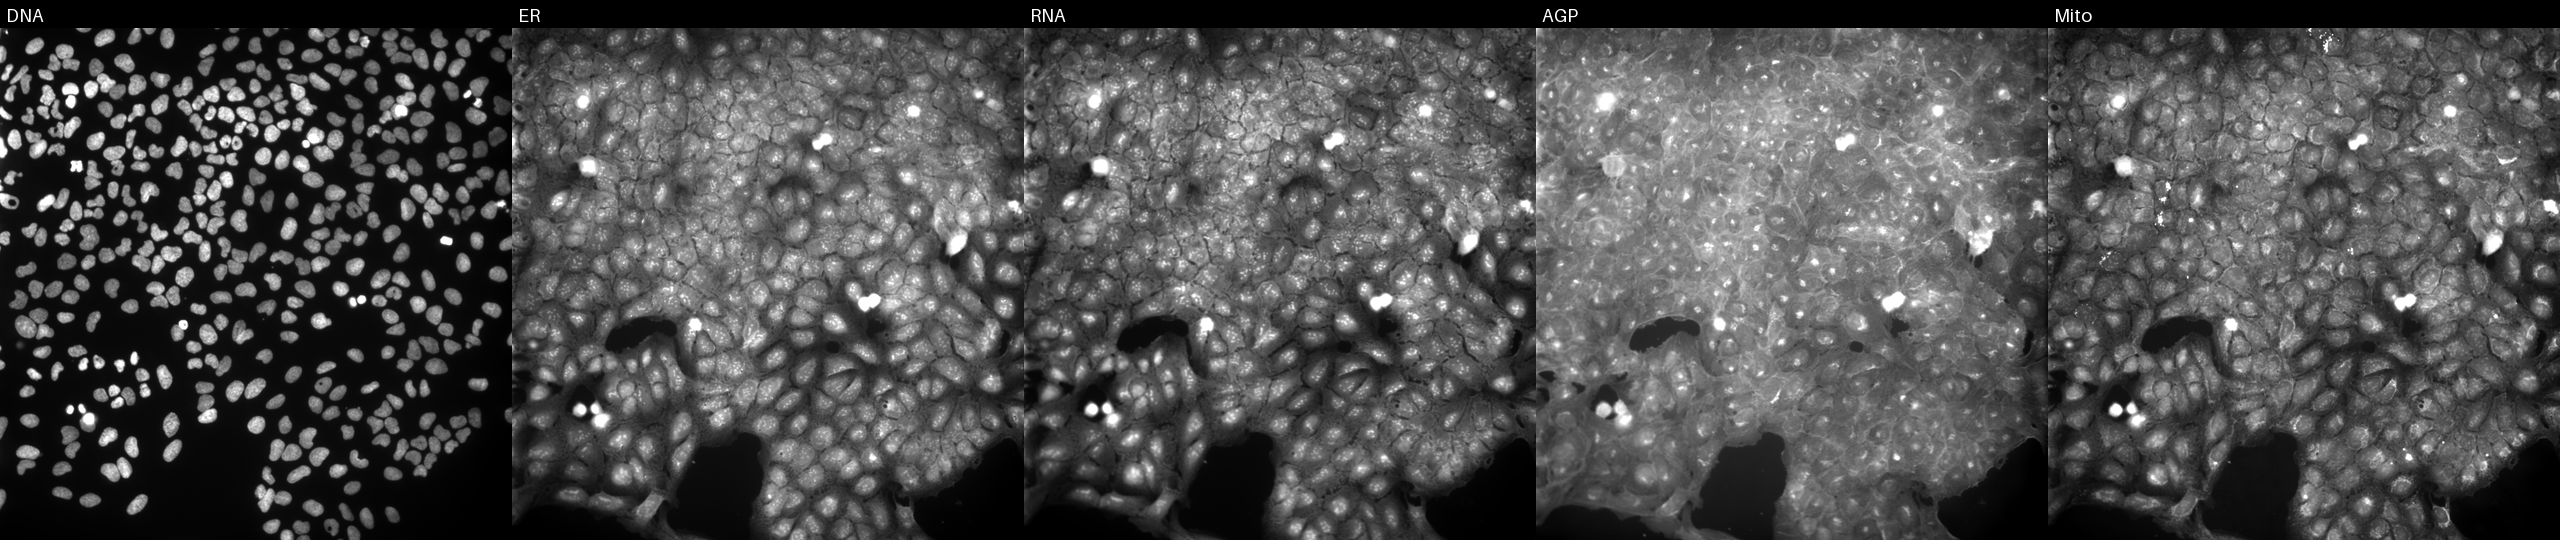
U2OS cells, Cell Painting assay, exposed to a small-molecule compound (InChIKey HFYIVXOWTDYRCG-UHFFFAOYSA-N) [SMILES: Cc1c([N+](=O)[O-])cc(C(=O)NCc2ccc(F)cc2)cc1[N+](=O)[O-]] (JUMP id JCP2022_029949). Panels show, left to right, DNA, ER, RNA, AGP, and Mito. Each panel is percentile-stretched 16-bit fluorescence. Source 9, plate GR00003381, well P15.